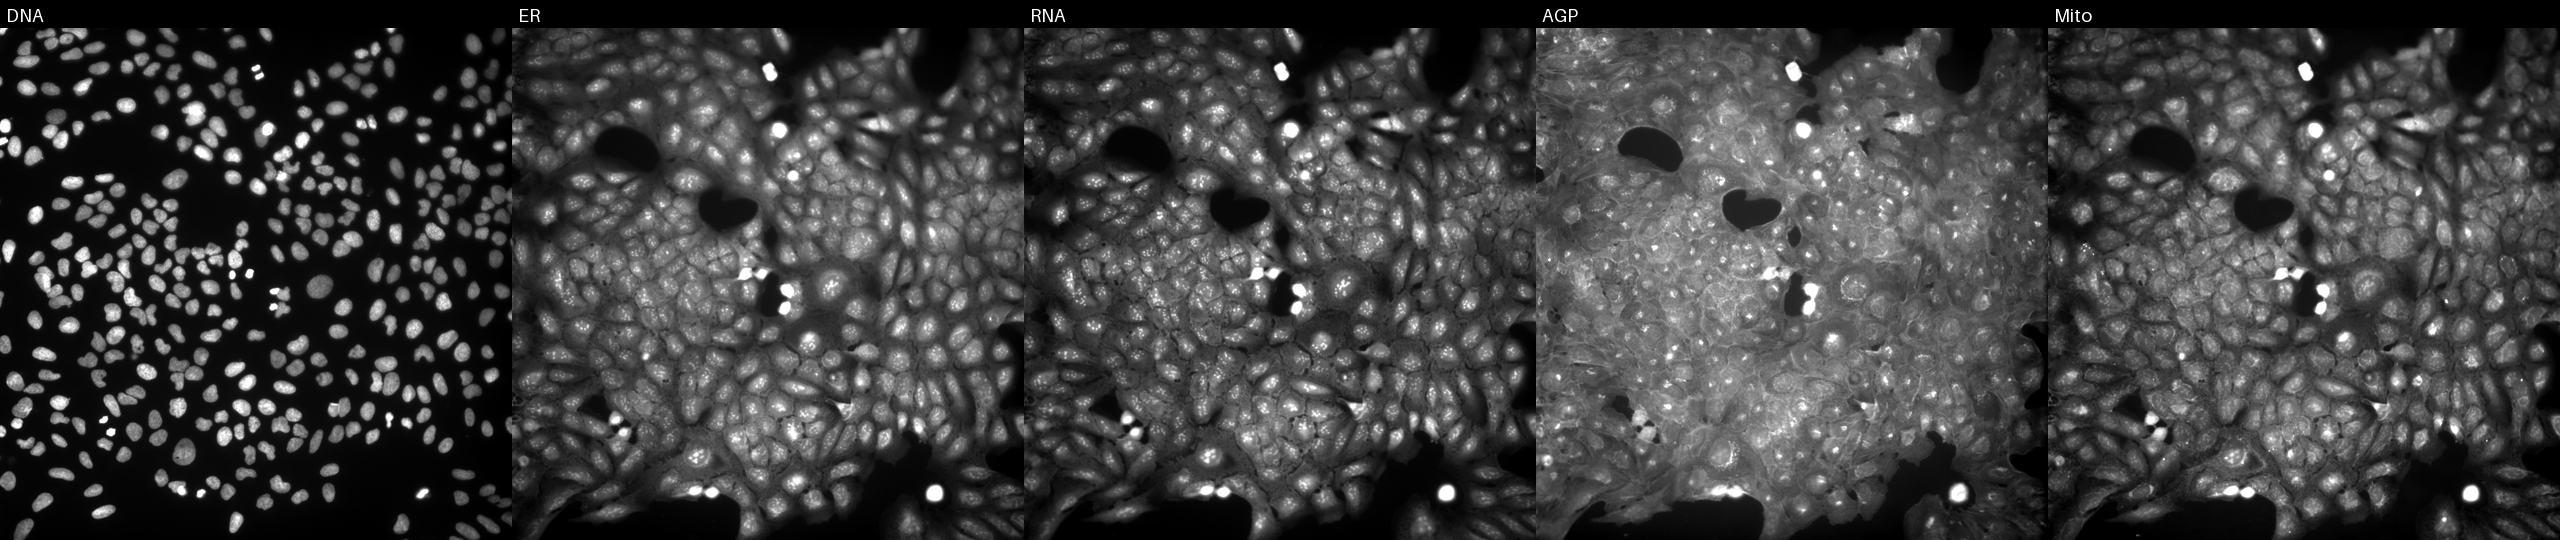
High-content fluorescence microscopy (Cell Painting). Cell line: U2OS. Perturbation: exposed to a small-molecule compound (InChIKey DOMNEGVPSIUZGT-UHFFFAOYSA-N). From left to right: DNA (nuclei); ER (endoplasmic reticulum); RNA (nucleoli and cytoplasmic RNA); AGP (actin cytoskeleton, Golgi, and plasma membrane); Mito (mitochondria).